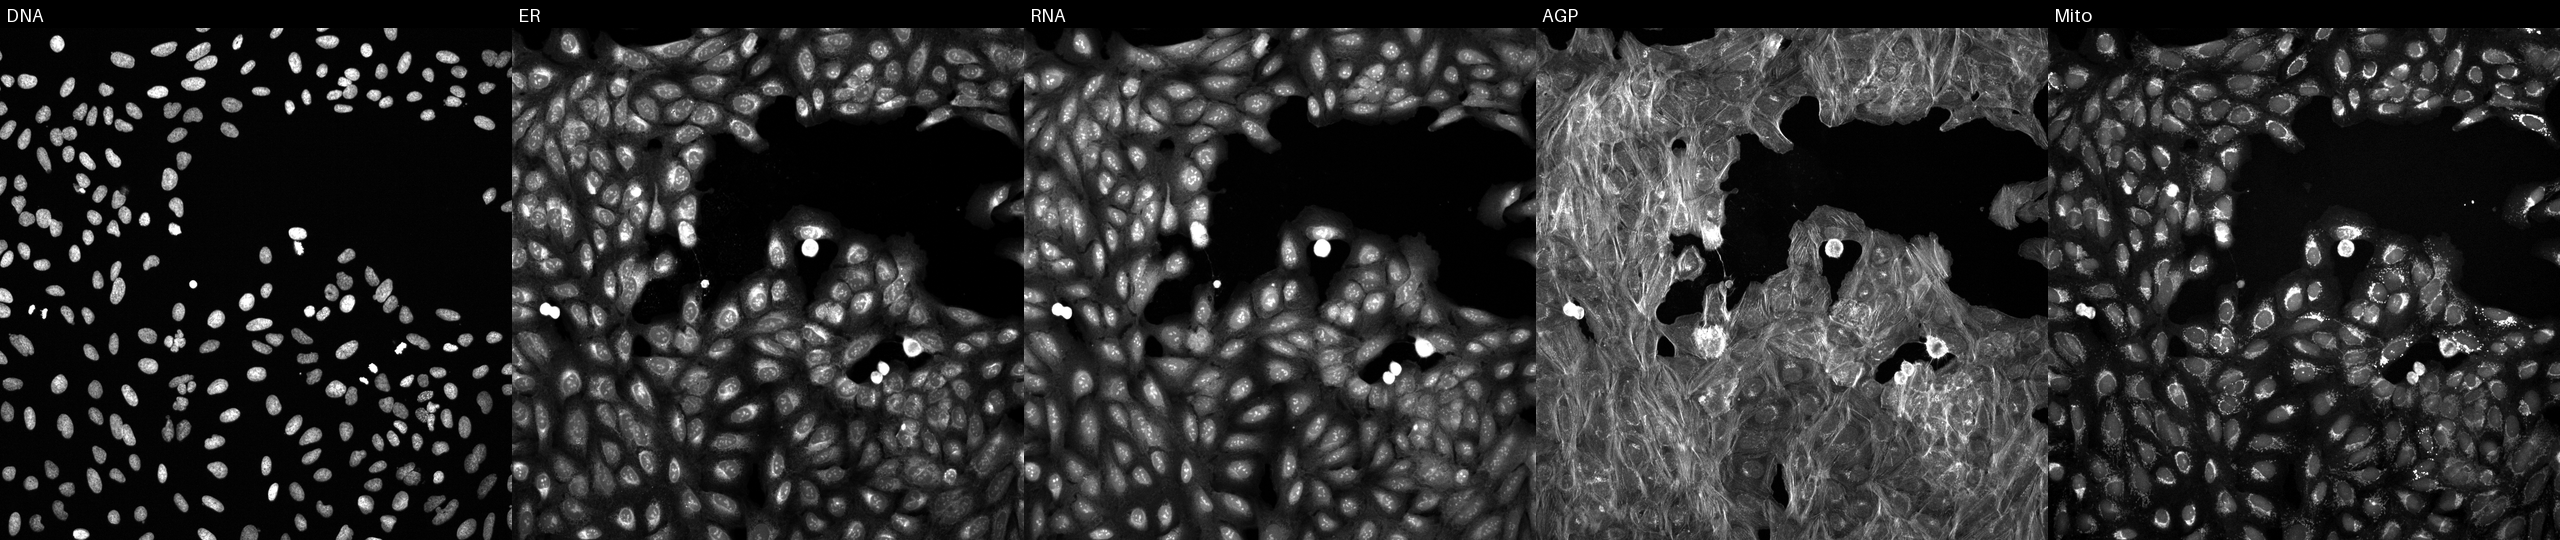
The five panels, left to right, show DNA (nuclei); ER (endoplasmic reticulum); RNA (nucleoli and cytoplasmic RNA); AGP (actin cytoskeleton, Golgi, and plasma membrane); Mito (mitochondria). U2OS osteosarcoma cells exposed to a small-molecule compound. Cell Painting assay, JUMP-CP dataset.